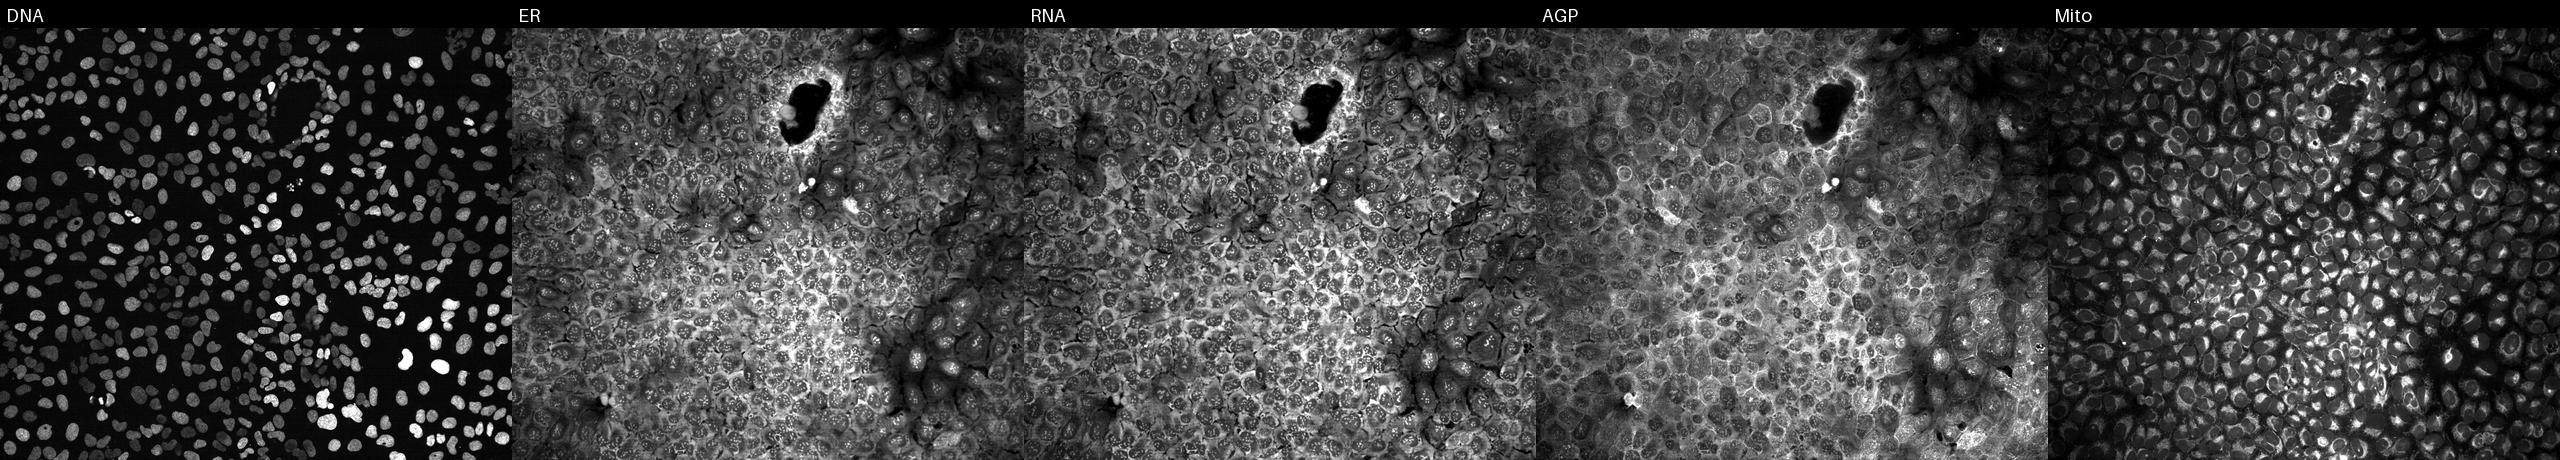
JUMP Cell Painting — CRISPR plate. U2OS cells CRISPR-edited to disrupt RBL2. From left to right: DNA (nuclei); ER (endoplasmic reticulum); RNA (nucleoli and cytoplasmic RNA); AGP (actin cytoskeleton, Golgi, and plasma membrane); Mito (mitochondria).